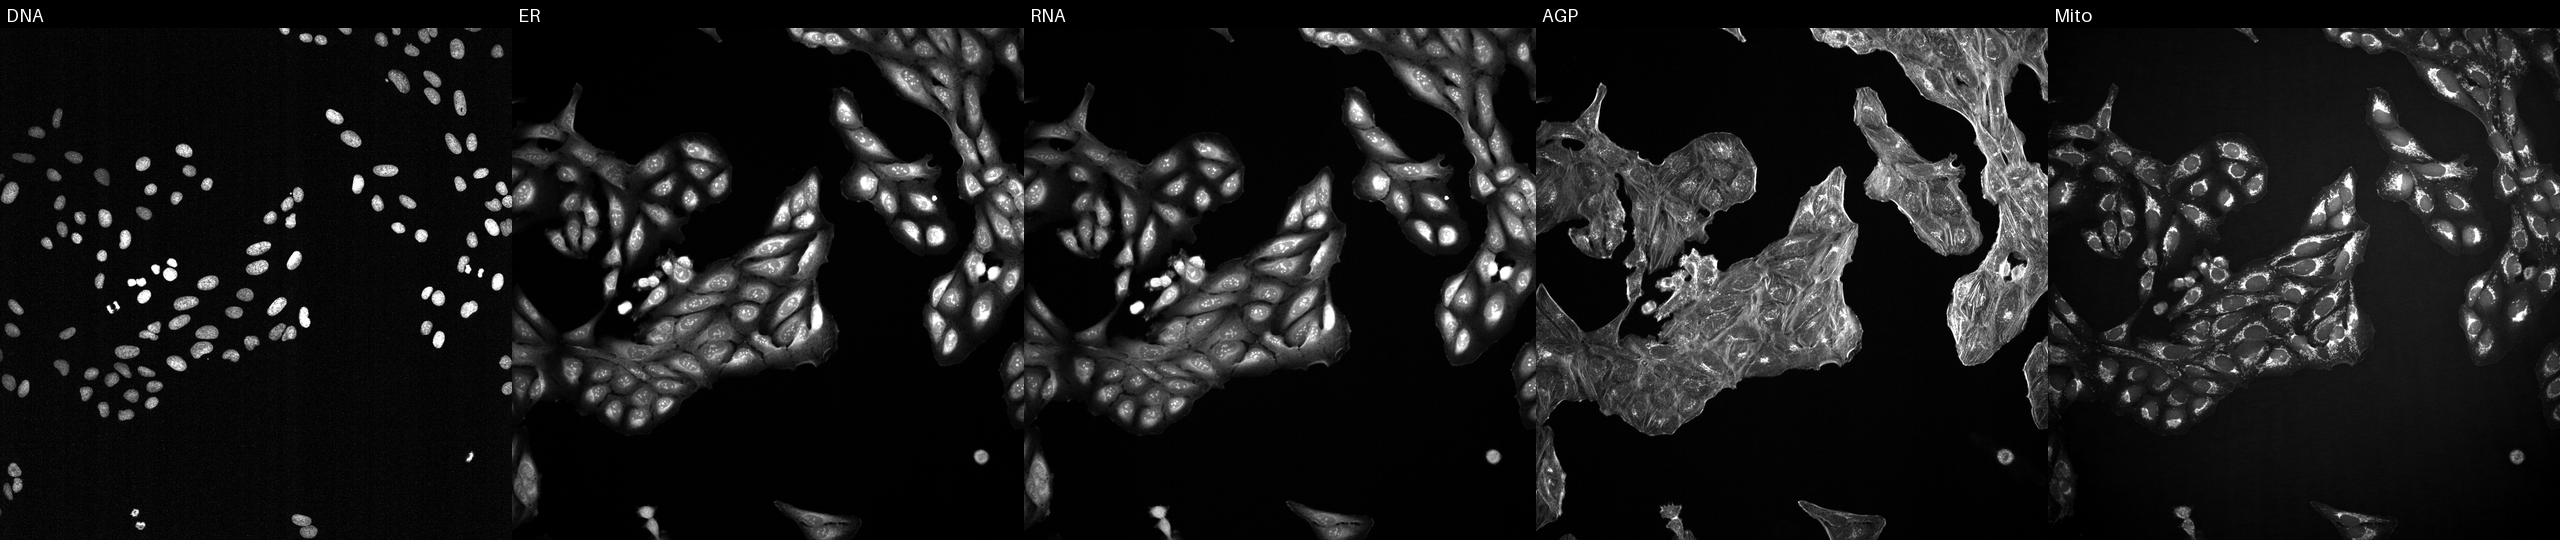
This image strip shows the five Cell Painting channels for a single field of U2OS cells treated with DMSO vehicle only (negative control). Panels show, left to right, DNA (nuclei); ER (endoplasmic reticulum); RNA (nucleoli and cytoplasmic RNA); AGP (actin cytoskeleton, Golgi, and plasma membrane); Mito (mitochondria). Source 2, plate 1053599503, well M18.